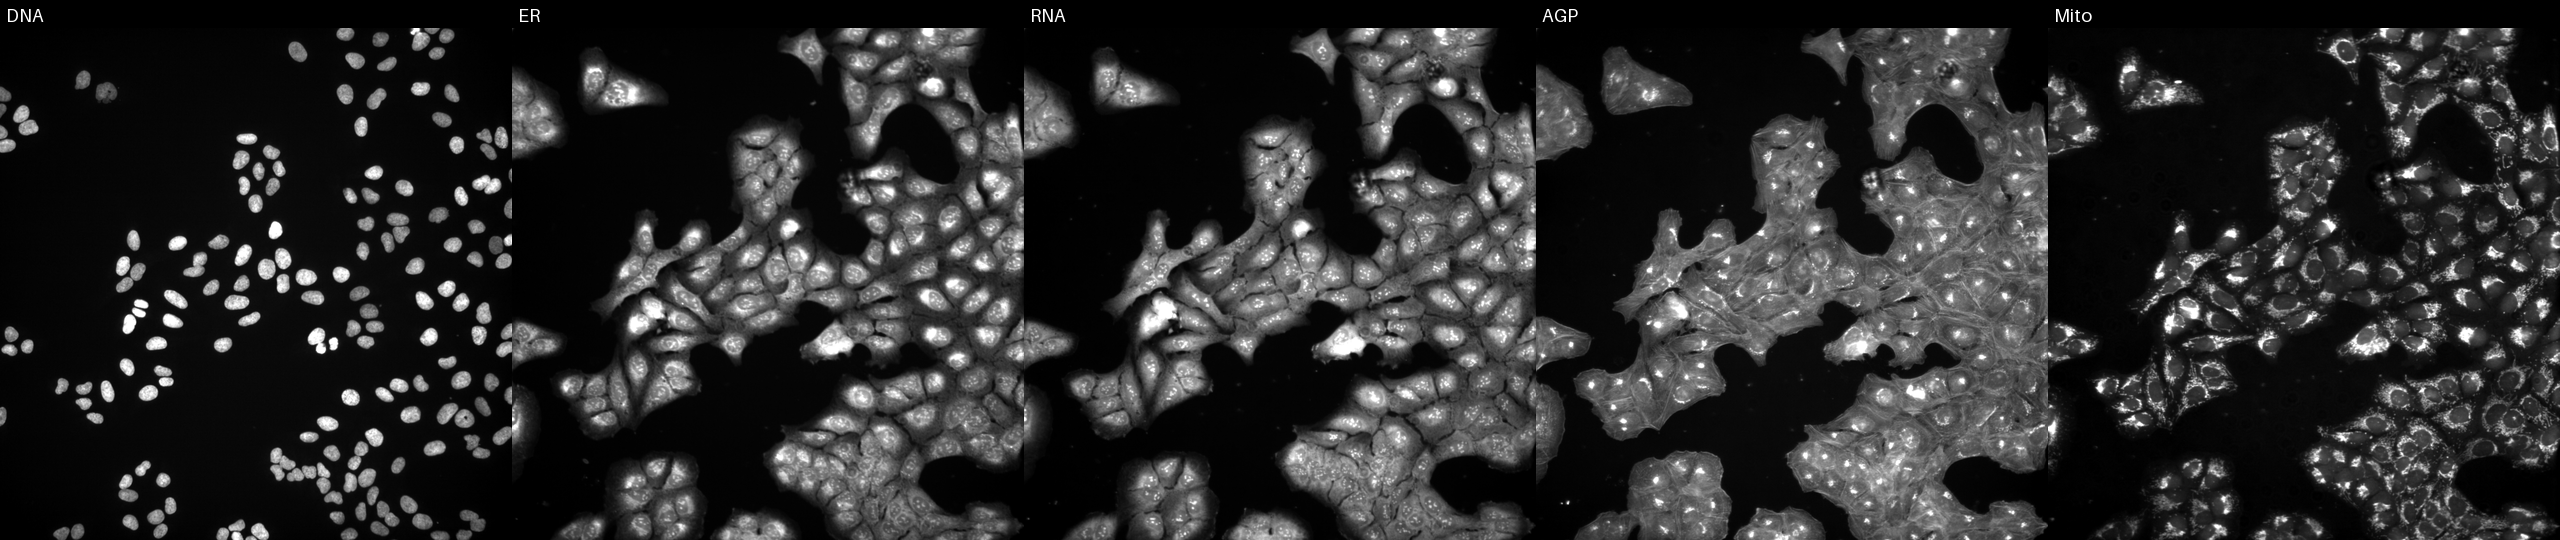
This image strip shows the five Cell Painting channels for a single field of U2OS cells treated with DMSO vehicle only (negative control). From left to right: DNA, ER, RNA, AGP, and Mito.